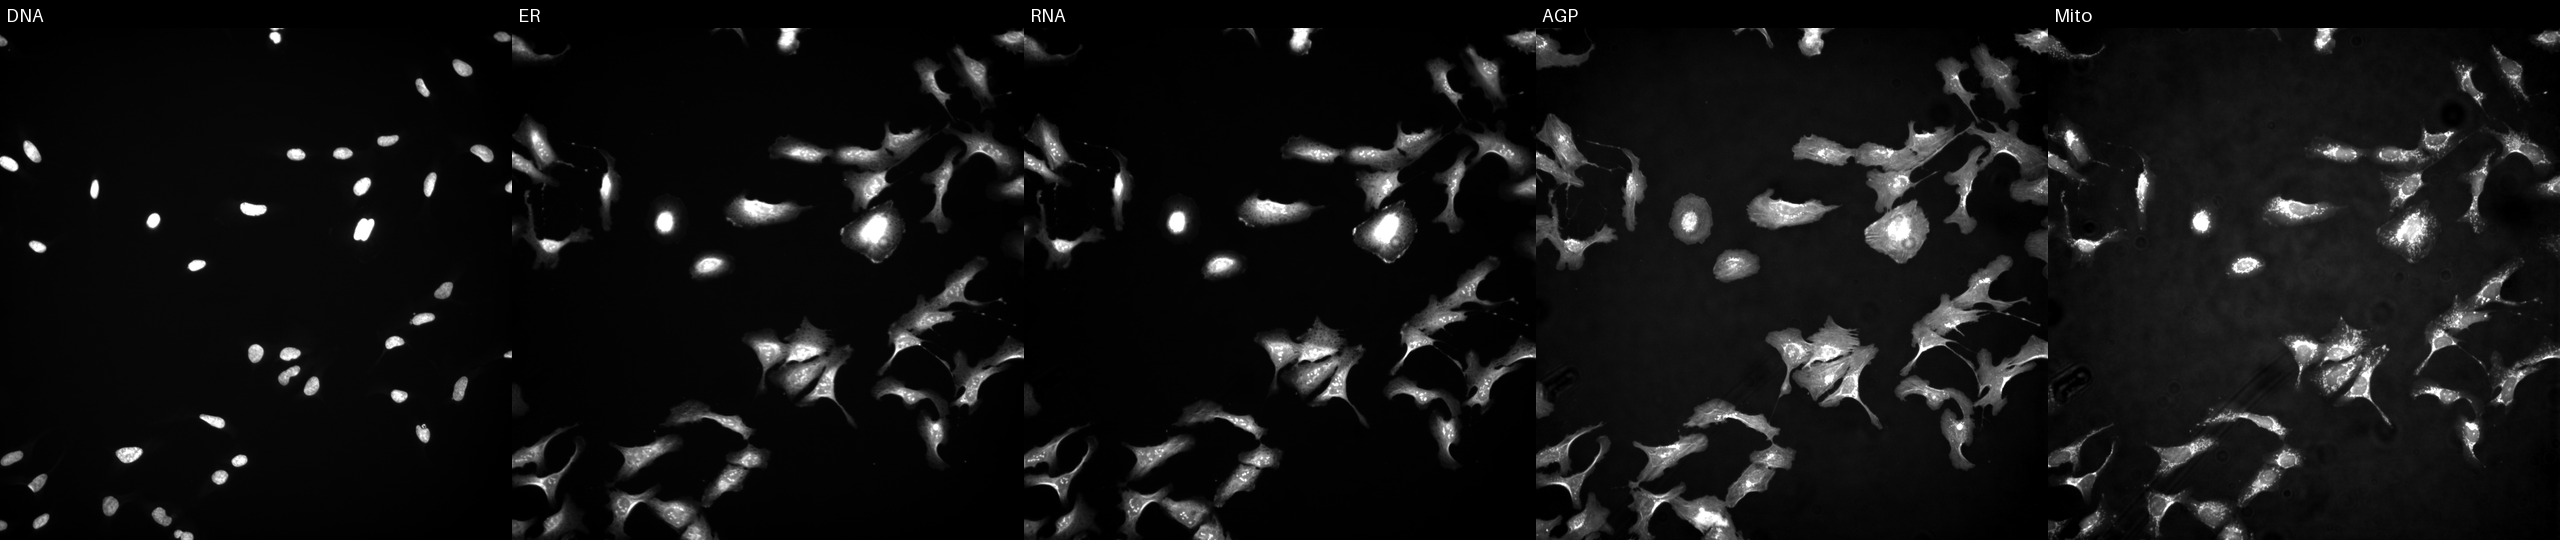
From left to right: Hoechst 33342, concanavalin A, SYTO 14, phalloidin and WGA, MitoTracker. U2OS osteosarcoma cells overexpressing EIF2AK1 via ORF transduction (JUMP id JCP2022_914057). Cell Painting assay, JUMP-CP dataset. Source 4, plate BR00123945, well G09.